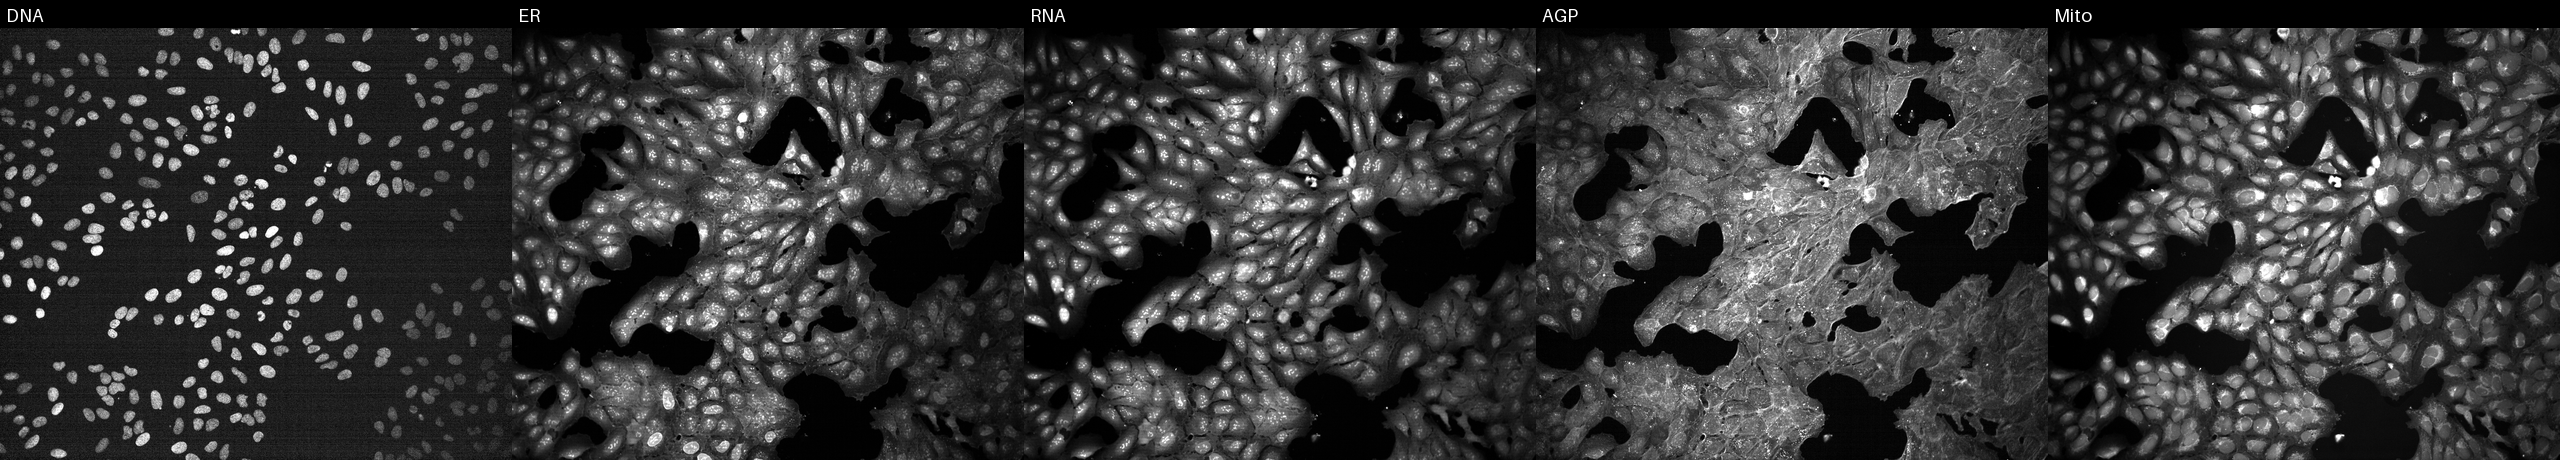
High-content fluorescence microscopy (Cell Painting). Cell line: U2OS. Perturbation: perturbed with a small-molecule compound [SMILES: CN(C(=O)c1ccc(F)cc1C(F)(F)F)C1CCN(c2nnc(-c3ccnn3C)c3ccccc23)CC1] (JUMP id JCP2022_086505). The five panels, left to right, show Hoechst 33342, concanavalin A, SYTO 14, phalloidin and WGA, MitoTracker.